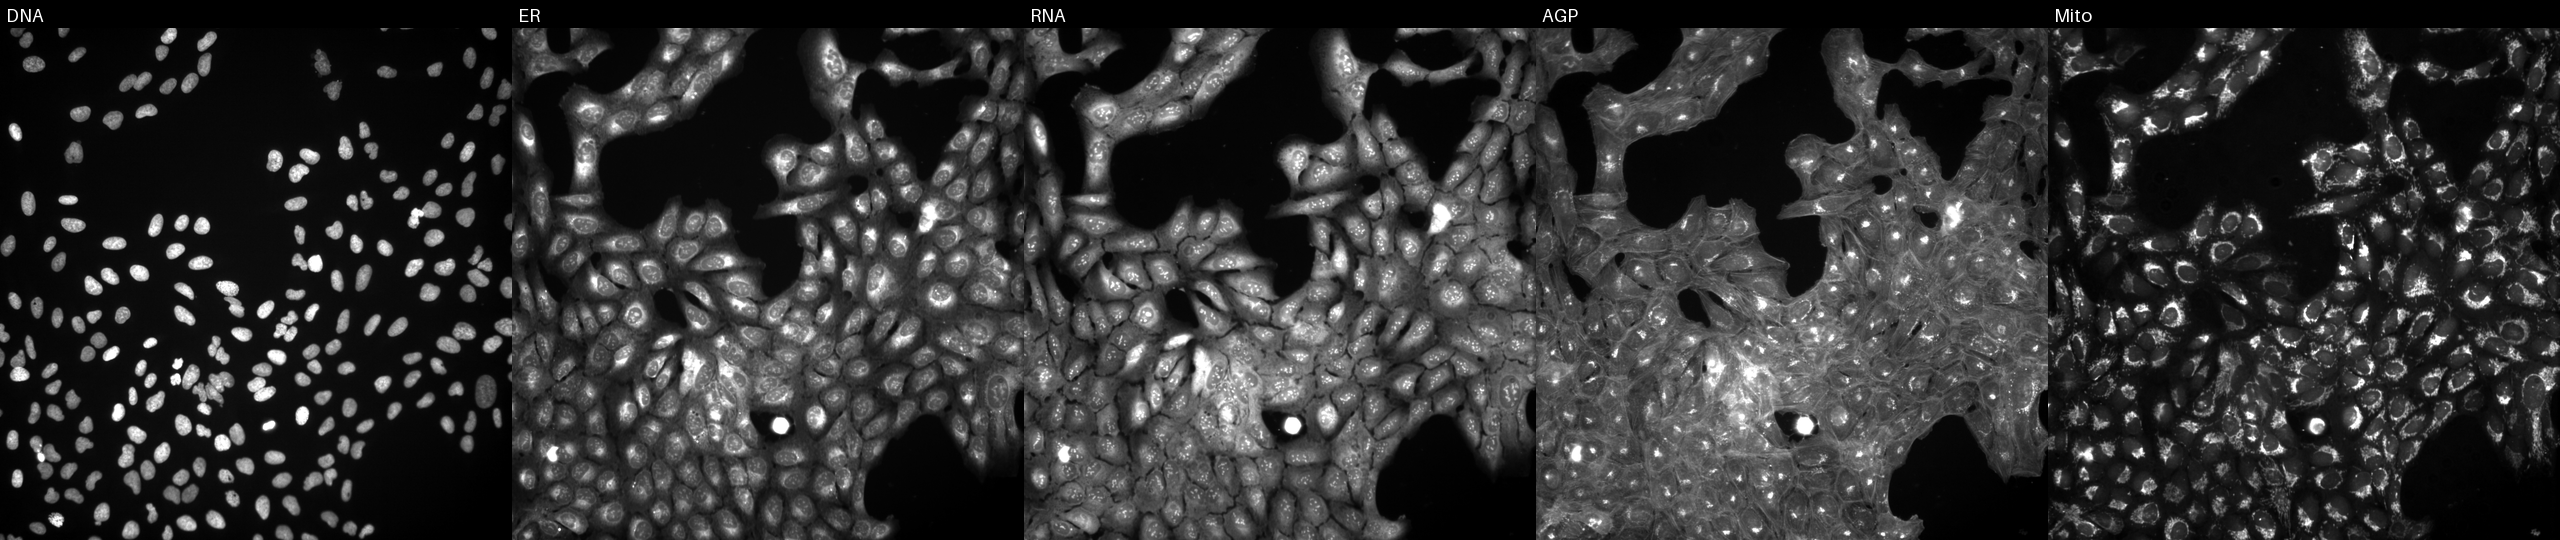
JUMP Cell Painting — TARGET2 plate. U2OS cells exposed to DMSO alone as a negative control. The five panels, left to right, show Hoechst 33342, concanavalin A, SYTO 14, phalloidin and WGA, MitoTracker.